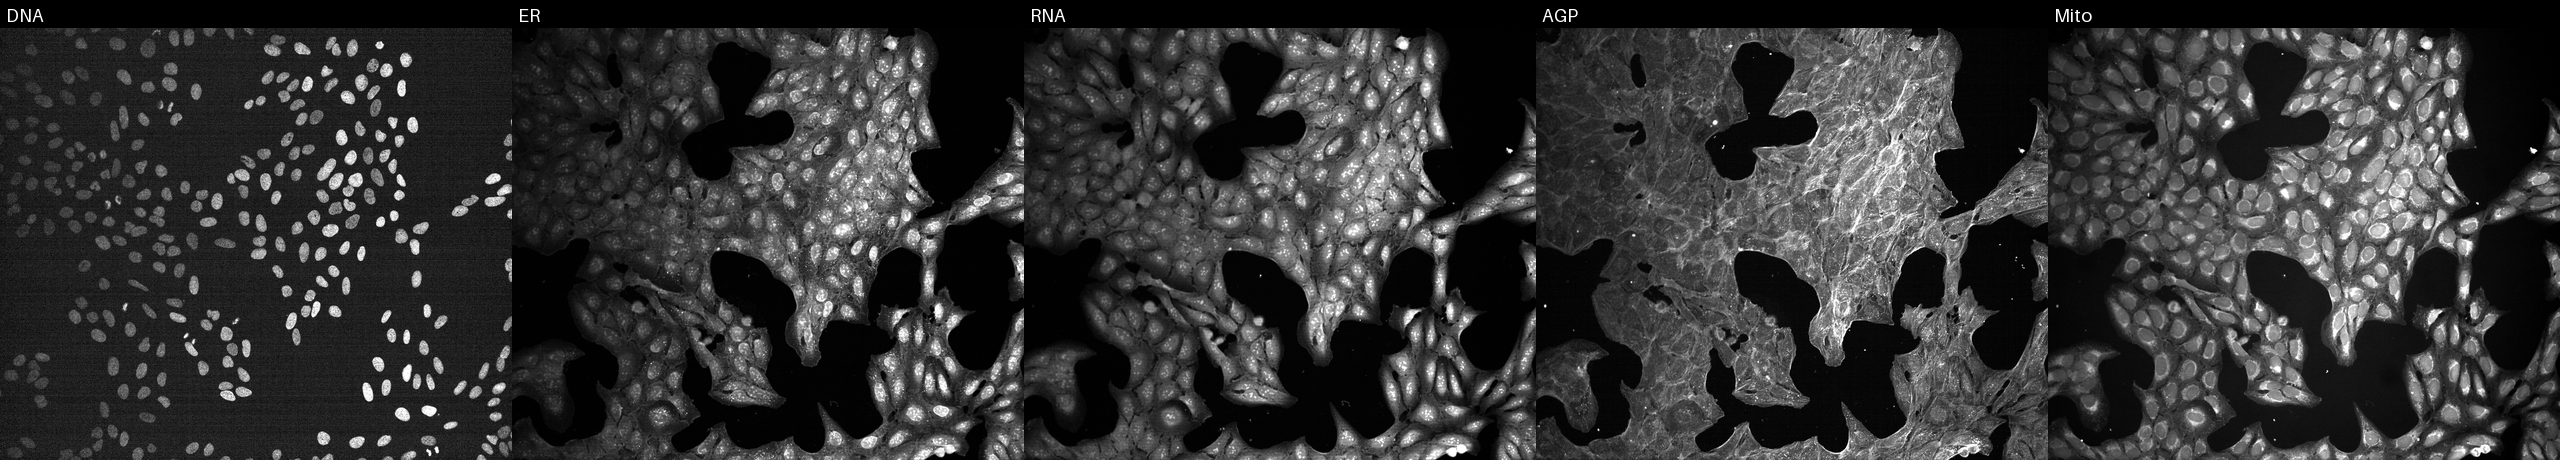
U2OS cells, Cell Painting assay, exposed to a small-molecule compound. From left to right: DNA (nuclei); ER (endoplasmic reticulum); RNA (nucleoli and cytoplasmic RNA); AGP (actin cytoskeleton, Golgi, and plasma membrane); Mito (mitochondria). Each panel is percentile-stretched 16-bit fluorescence.